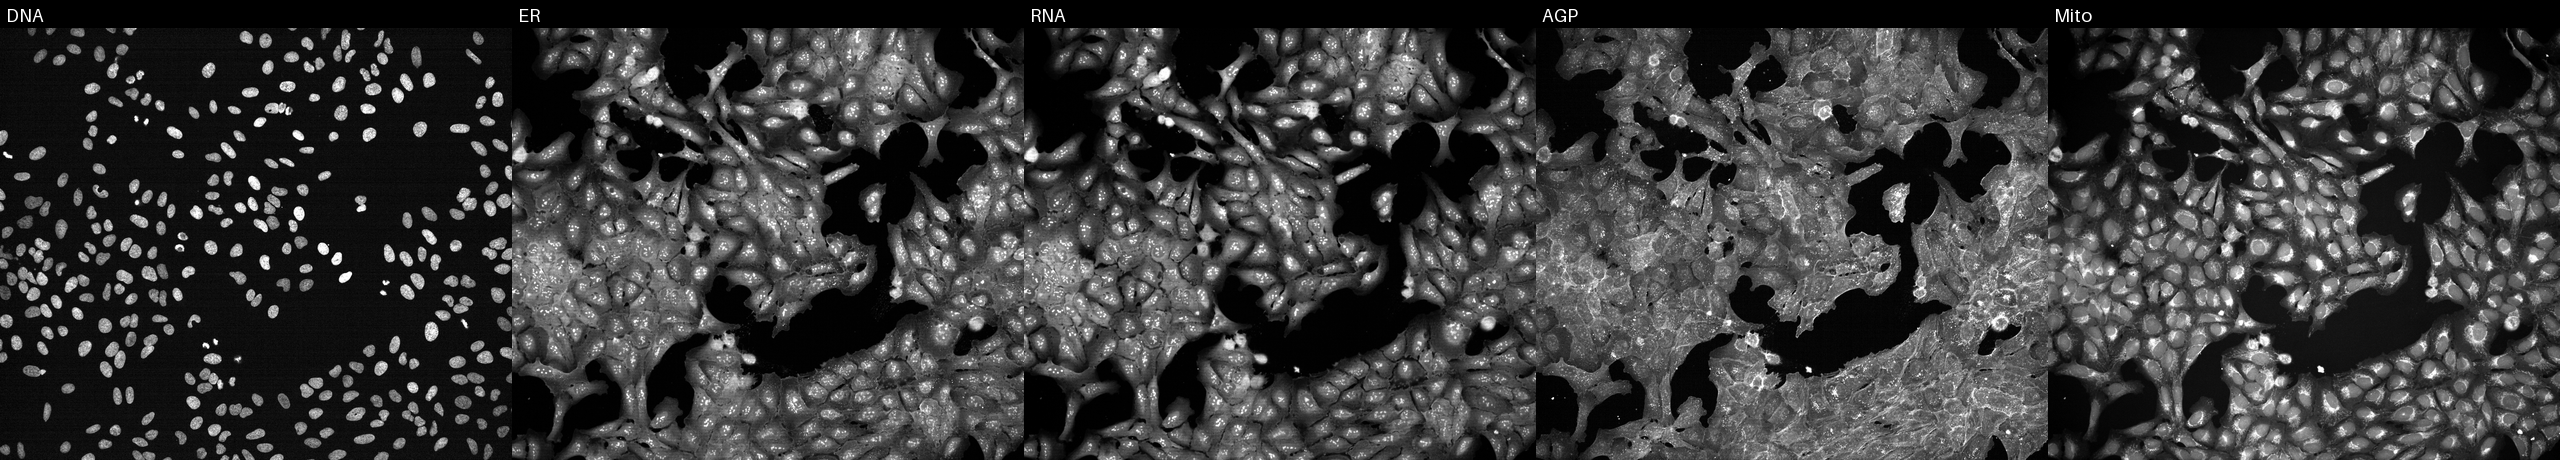
JUMP Cell Painting — TARGET2 plate. U2OS cells exposed to a small-molecule compound (InChIKey HFYPTENHTPNXGP-UHFFFAOYSA-N) [SMILES: O=C(O)c1ccc2c(c1)C(=O)N(c1cccc(Oc3ccc([N+](=O)[O-])cc3)c1)C2=O] (JUMP id JCP2022_029951). From left to right: Hoechst 33342, concanavalin A, SYTO 14, phalloidin and WGA, MitoTracker.